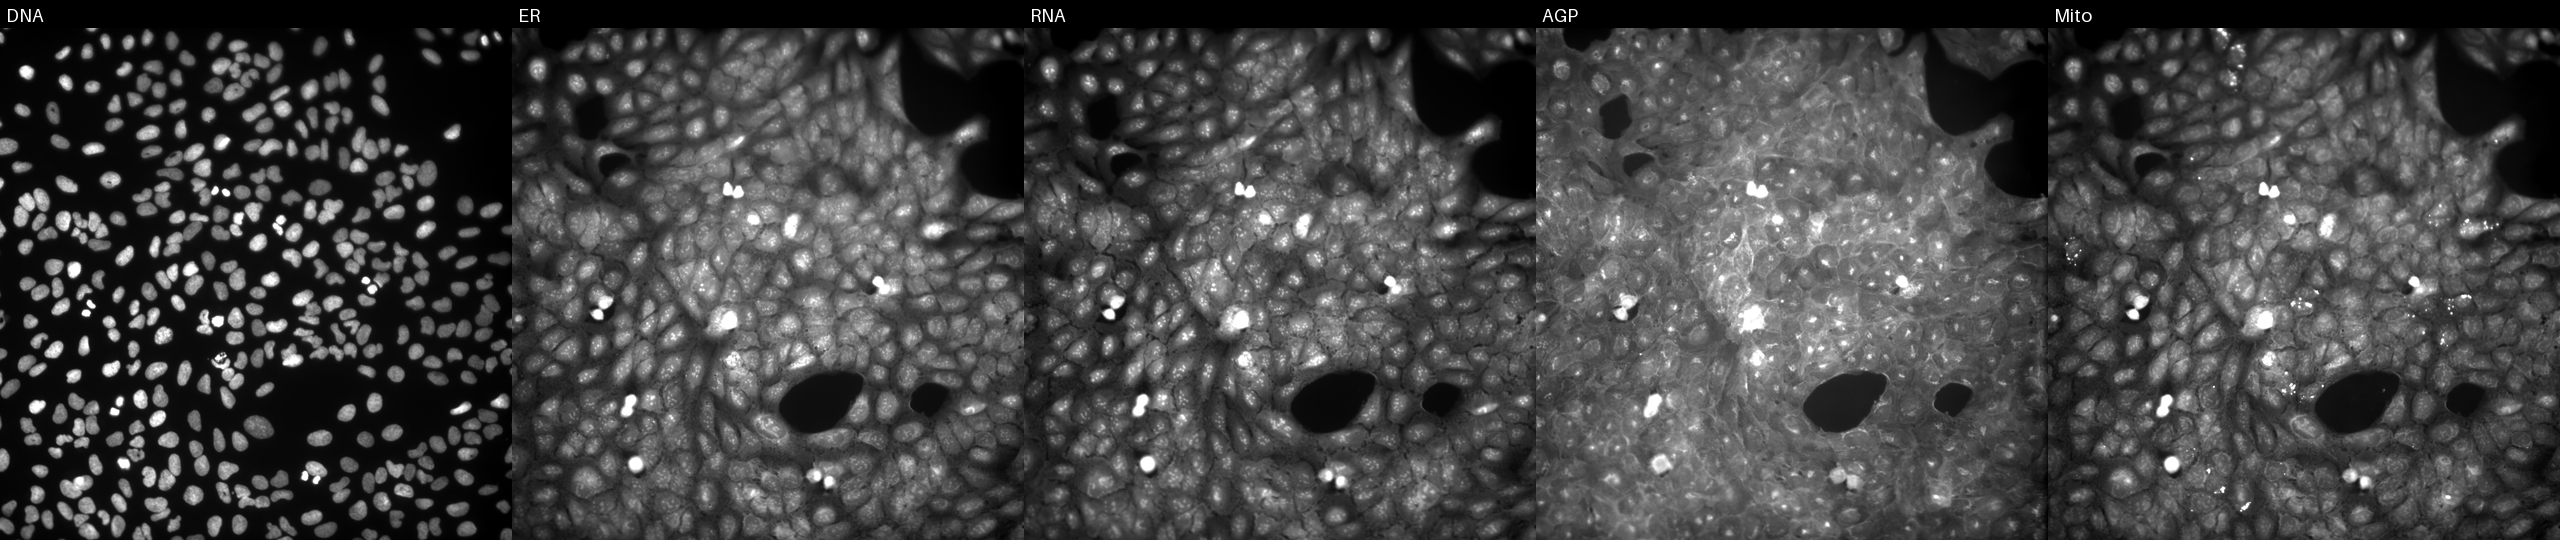
Panels show, left to right, Hoechst 33342, concanavalin A, SYTO 14, phalloidin and WGA, MitoTracker. U2OS osteosarcoma cells treated with a small-molecule compound [SMILES: Cc1ccccc1OCCn1c(=N)n(C(C)C)c2ccccc21]. Cell Painting assay, JUMP-CP dataset. Source 9, plate GR00003381, well AD14.